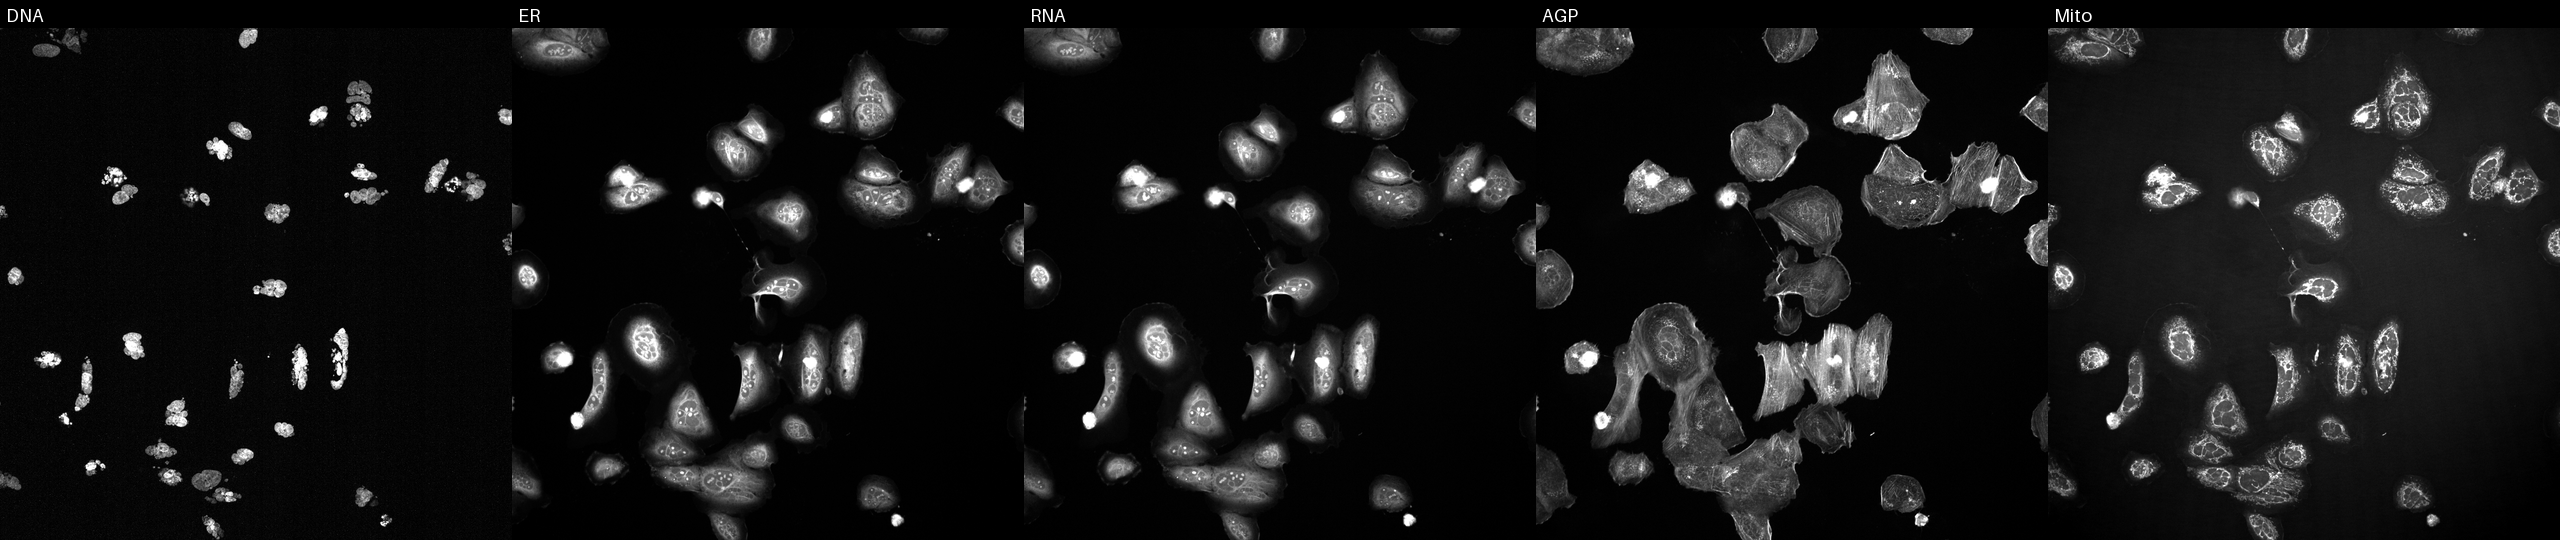
The five panels, left to right, show DNA, ER, RNA, AGP, and Mito. U2OS osteosarcoma cells treated with a small-molecule compound (InChIKey FABUFPQFXZVHFB-UHFFFAOYSA-N) [SMILES: CC(=Cc1csc(C)n1)C1CC2OC2(C)CCCC(C)C(O)C(C)C(=O)C(C)(C)C(O)CC(=O)N1] (JUMP id JCP2022_019314). Cell Painting assay, JUMP-CP dataset. Source 2, plate 1053600674, well K22.